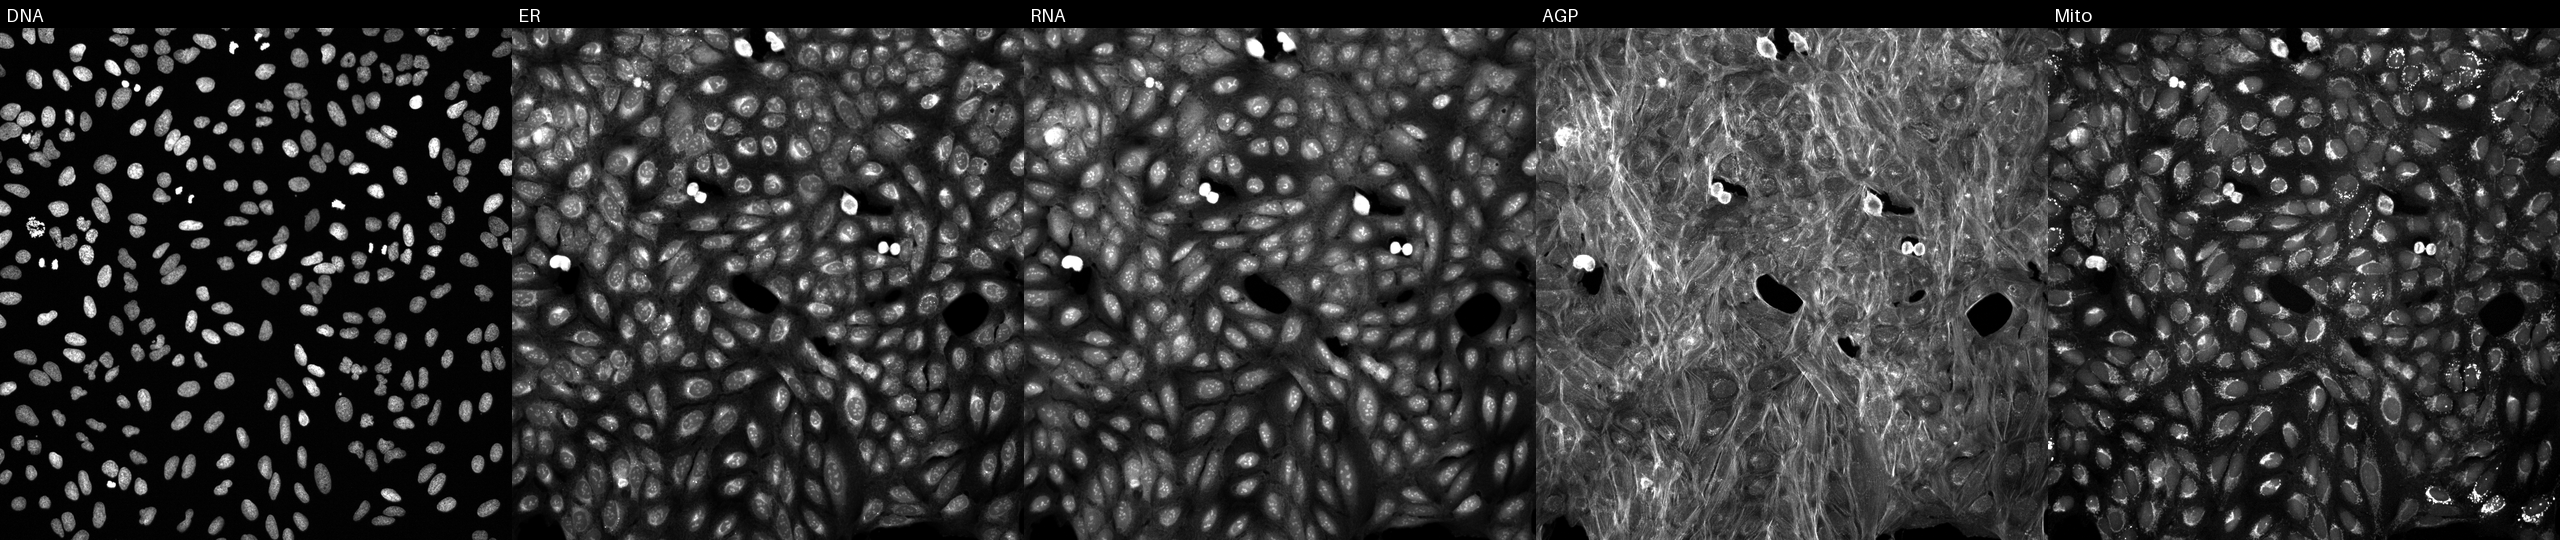
Five-channel Cell Painting image of U2OS cells treated with DMSO vehicle only (negative control). The five panels, left to right, show Hoechst 33342, concanavalin A, SYTO 14, phalloidin and WGA, MitoTracker.